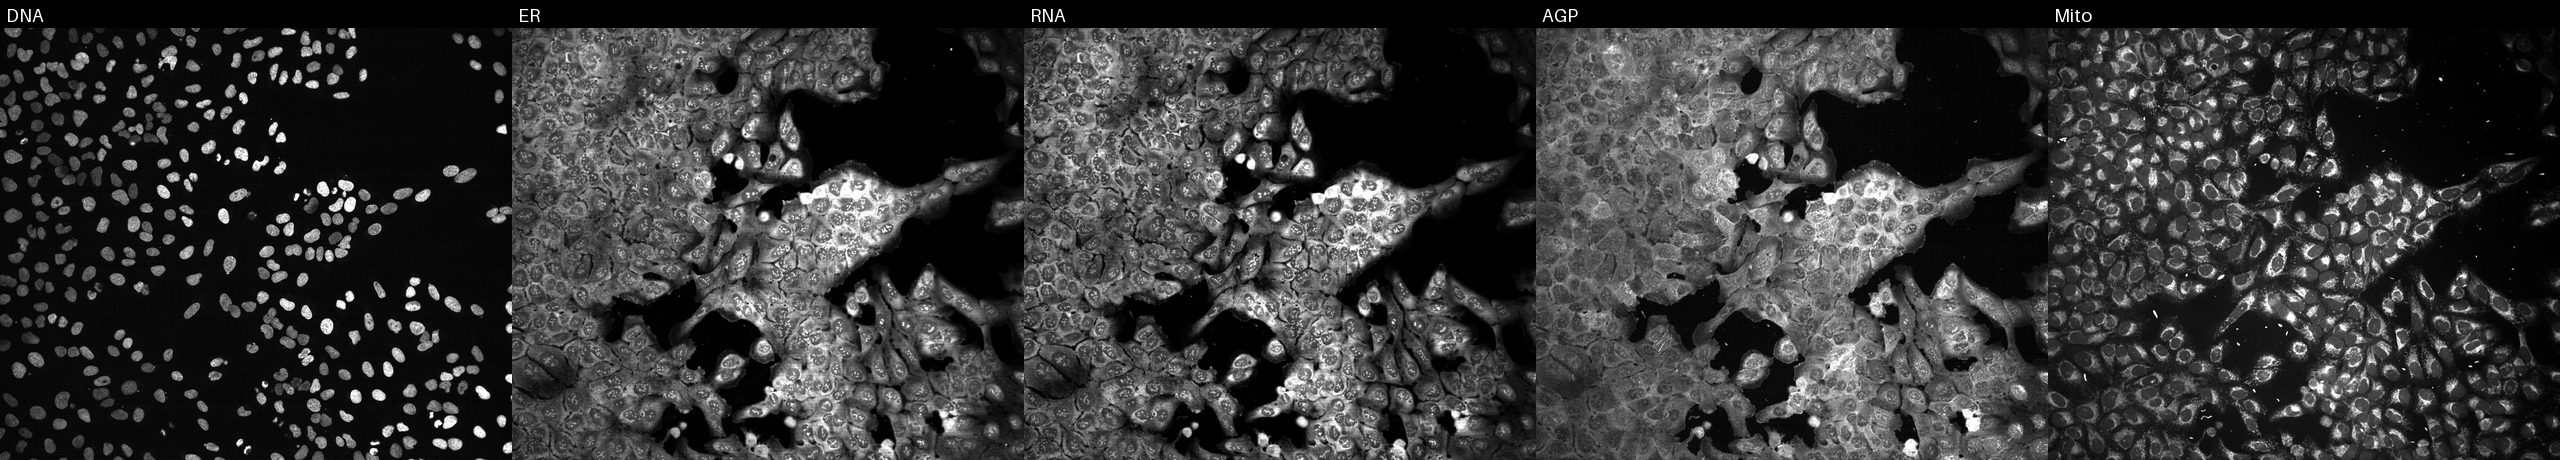
This image strip shows the five Cell Painting channels for a single field of U2OS cells following CRISPR knockout of ST6GAL2 (JUMP id JCP2022_806804). From left to right: Hoechst 33342, concanavalin A, SYTO 14, phalloidin and WGA, MitoTracker.